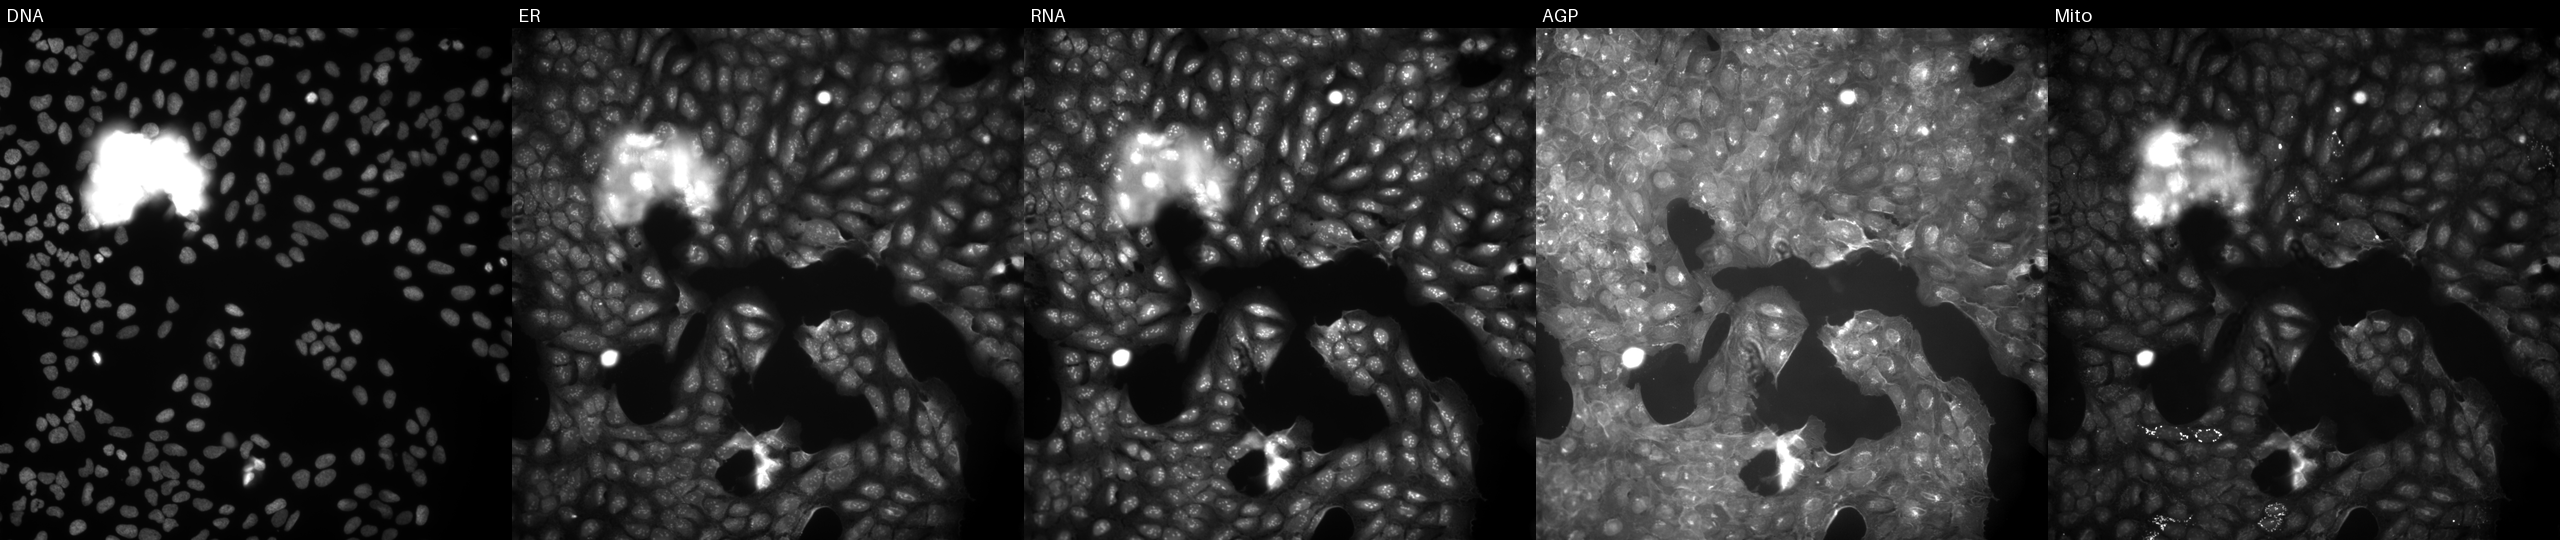
This image strip shows the five Cell Painting channels for a single field of U2OS cells exposed to a small-molecule compound (InChIKey LWWAMJZNCTZXPY-UHFFFAOYSA-N) [SMILES: COCc1cc(C)nc2sc(C(=O)Nc3ccc(OC)cc3)c(N)c12] (JUMP id JCP2022_052226). Panels show, left to right, DNA (nuclei); ER (endoplasmic reticulum); RNA (nucleoli and cytoplasmic RNA); AGP (actin cytoskeleton, Golgi, and plasma membrane); Mito (mitochondria). Source 9, plate GR00003382, well R22.